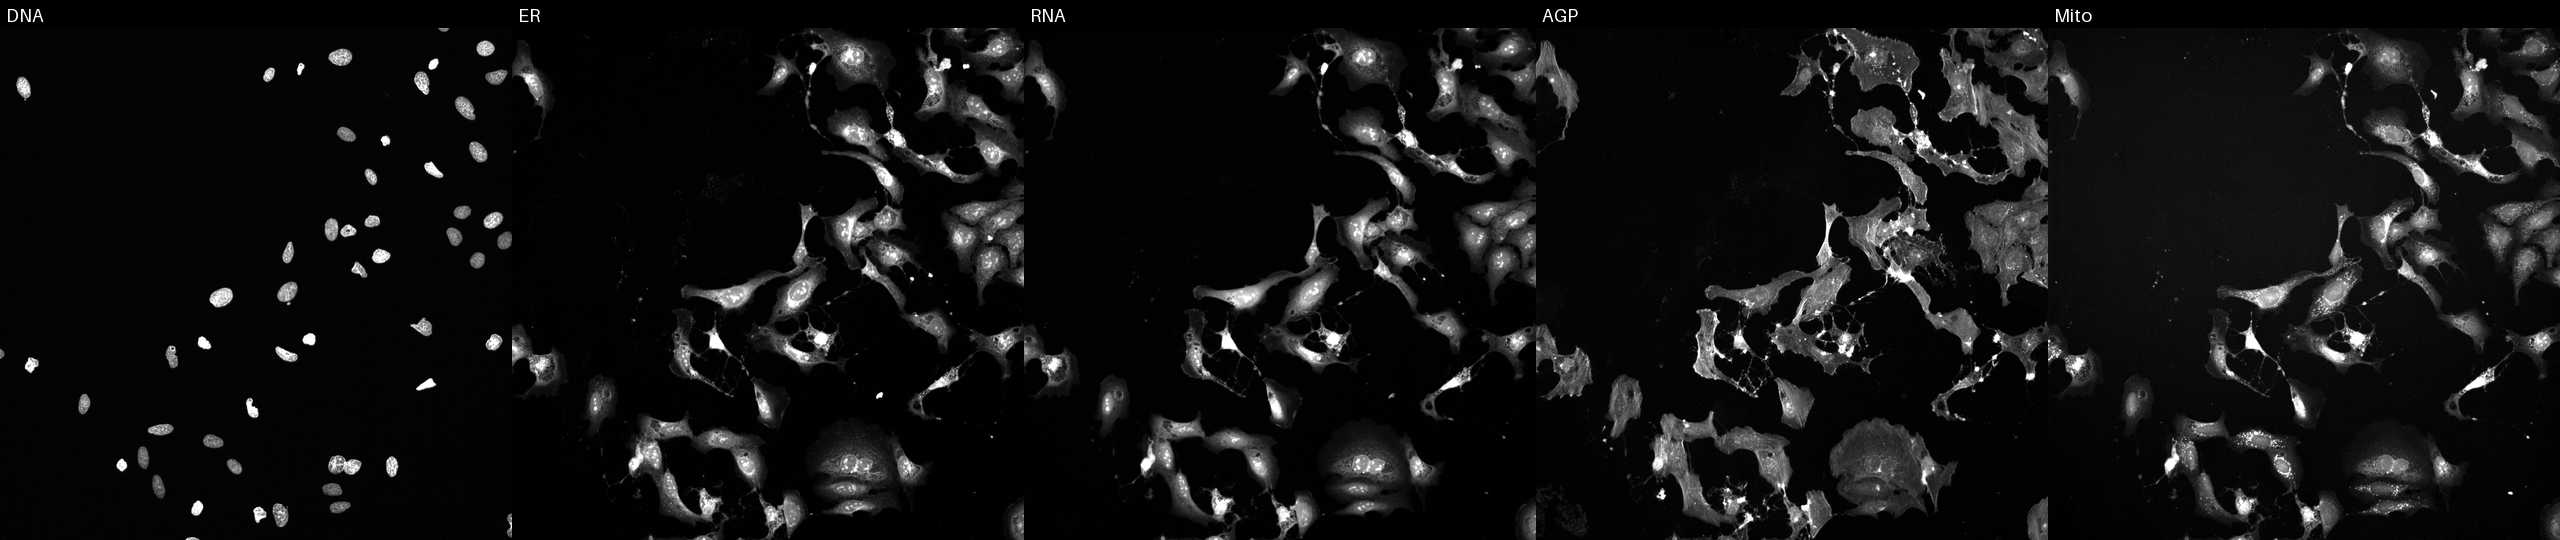
High-content fluorescence microscopy (Cell Painting). Cell line: U2OS. Perturbation: perturbed with a small-molecule compound [SMILES: CC1(C)C(=O)N=C2c3ccccc3C(=O)C(=O)C21]. Channels (left→right): DNA (nuclei); ER (endoplasmic reticulum); RNA (nucleoli and cytoplasmic RNA); AGP (actin cytoskeleton, Golgi, and plasma membrane); Mito (mitochondria). Source 6, plate 110000294901, well B01.